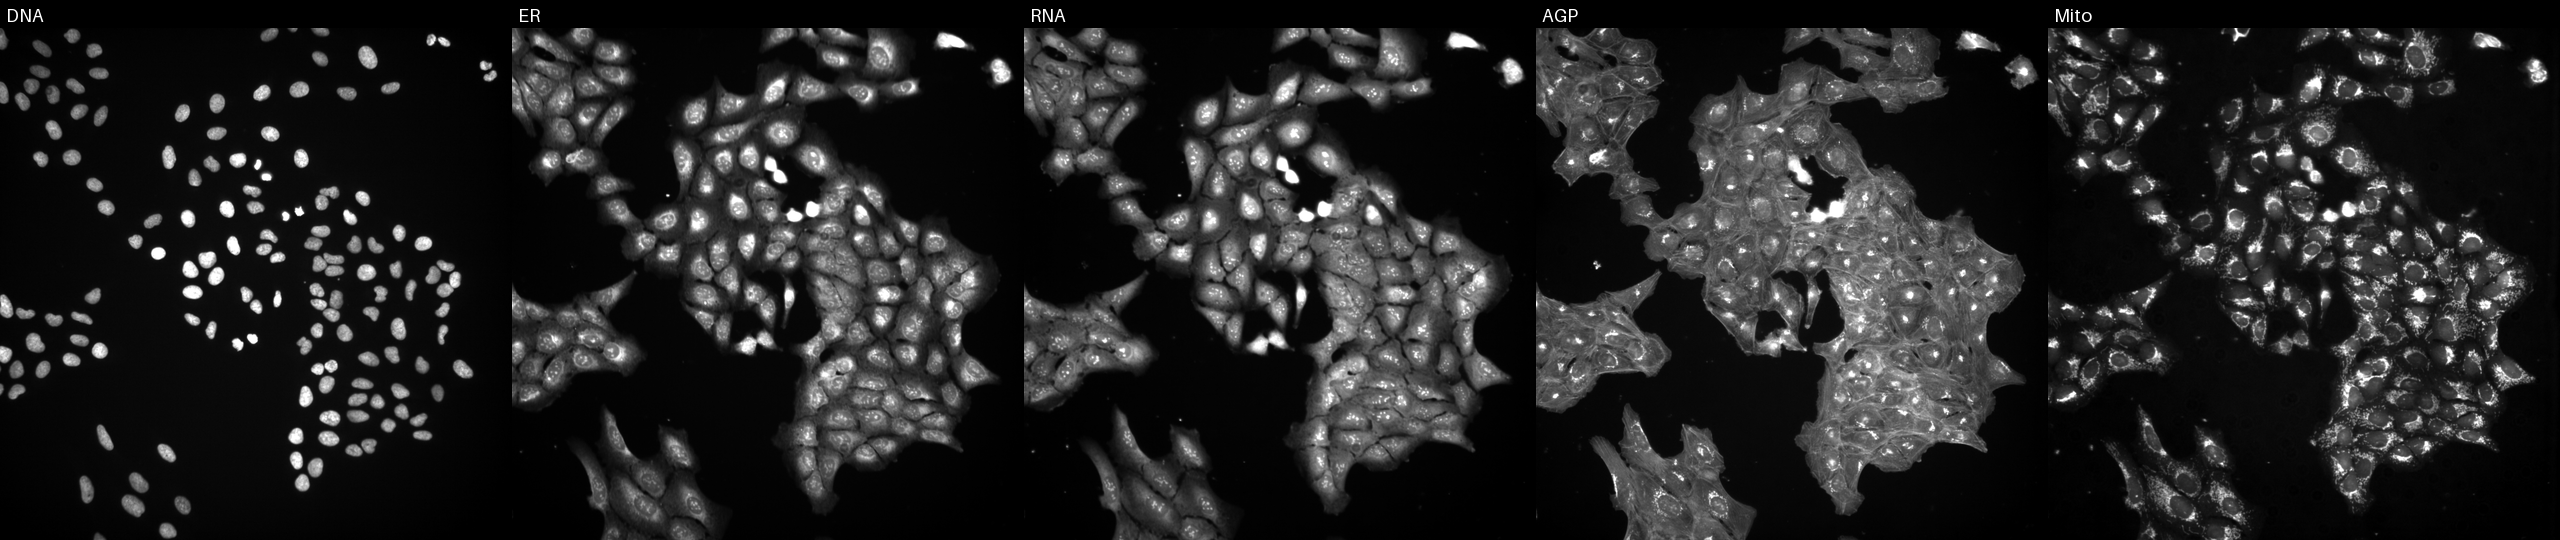
U2OS cells, Cell Painting assay, exposed to a small-molecule compound (InChIKey DHXSHESWLZVTEU-UHFFFAOYSA-N) (JUMP id JCP2022_016032). From left to right: DNA (nuclei); ER (endoplasmic reticulum); RNA (nucleoli and cytoplasmic RNA); AGP (actin cytoskeleton, Golgi, and plasma membrane); Mito (mitochondria). Each panel is percentile-stretched 16-bit fluorescence. Source 3, plate BR5867b3, well L16.